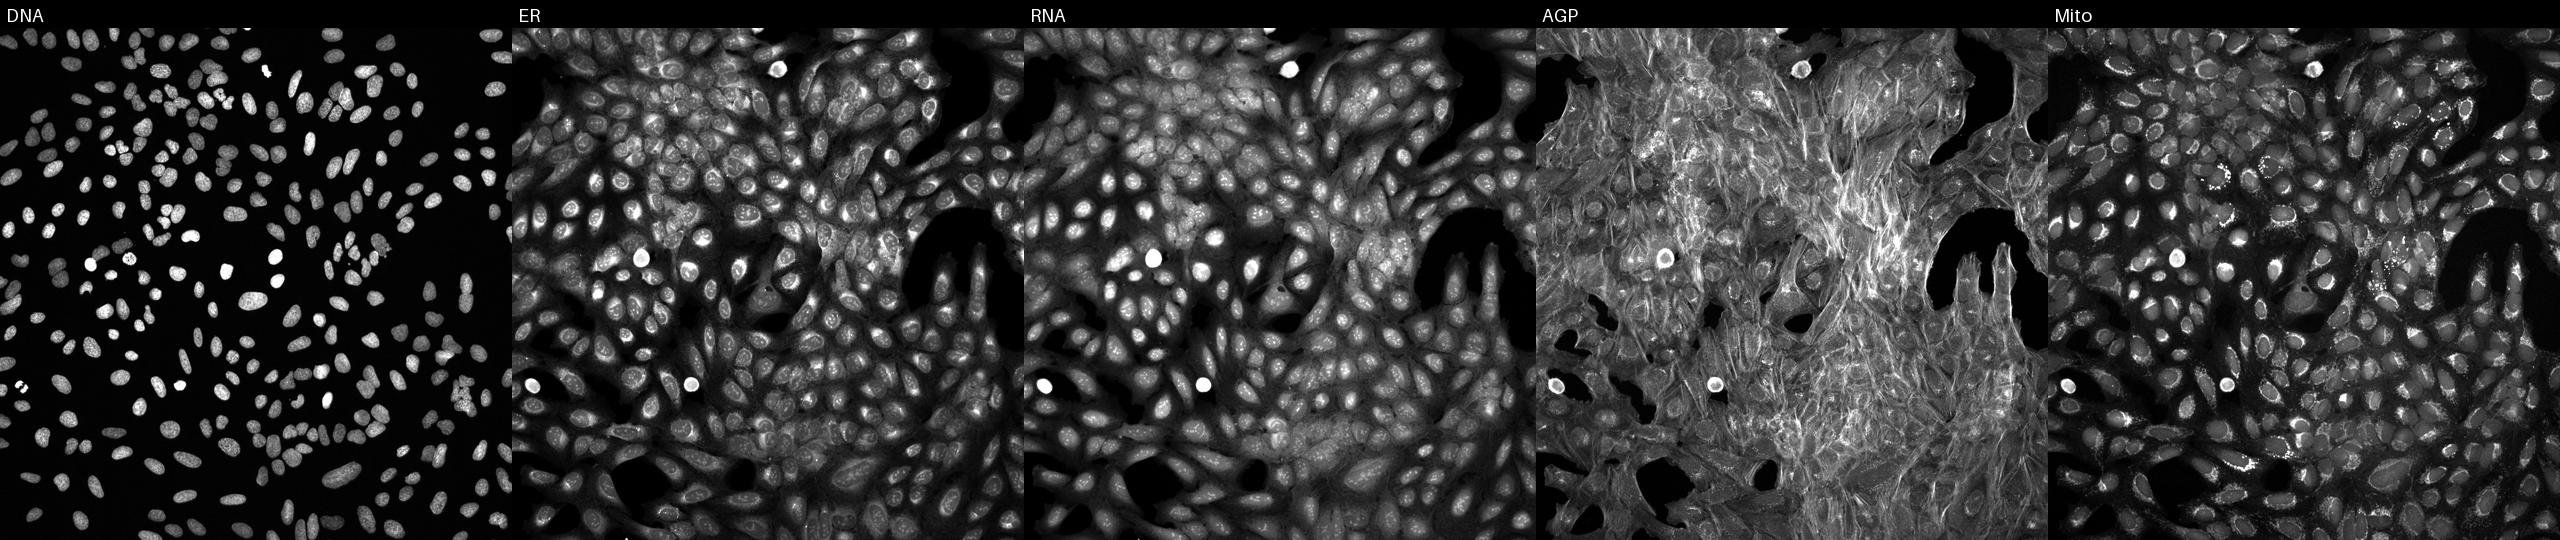
Channels (left→right): DNA, ER, RNA, AGP, and Mito. U2OS osteosarcoma cells treated with a small-molecule compound (InChIKey JDVVGAQPNNXQDW-UHFFFAOYSA-N). Cell Painting assay, JUMP-CP dataset.